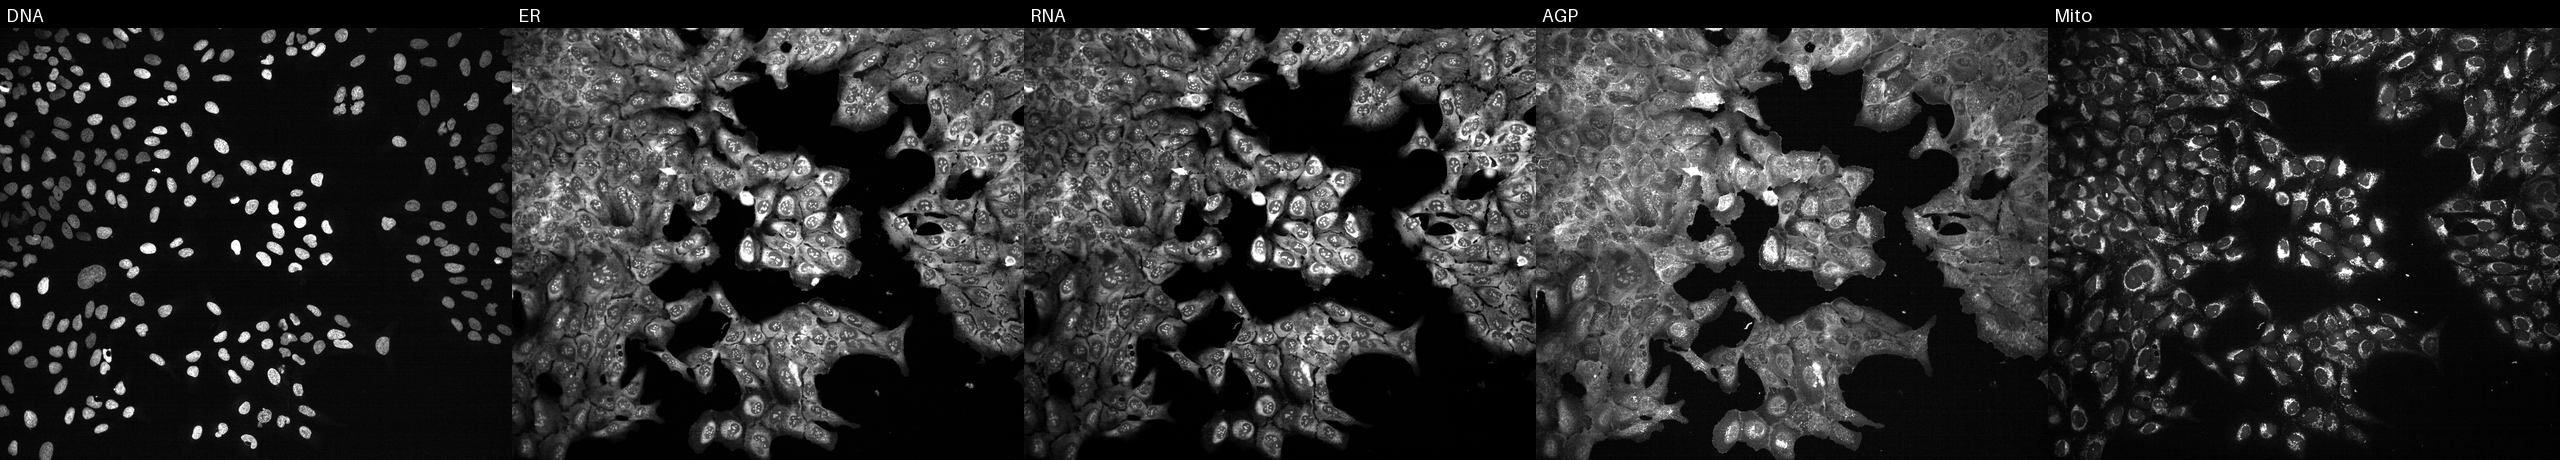
High-content fluorescence microscopy (Cell Painting). Cell line: U2OS. Perturbation: with ADA knocked out by CRISPR. Channels (left→right): DNA (nuclei); ER (endoplasmic reticulum); RNA (nucleoli and cytoplasmic RNA); AGP (actin cytoskeleton, Golgi, and plasma membrane); Mito (mitochondria). Source 13, plate CP-CC9-R3-01, well E21.